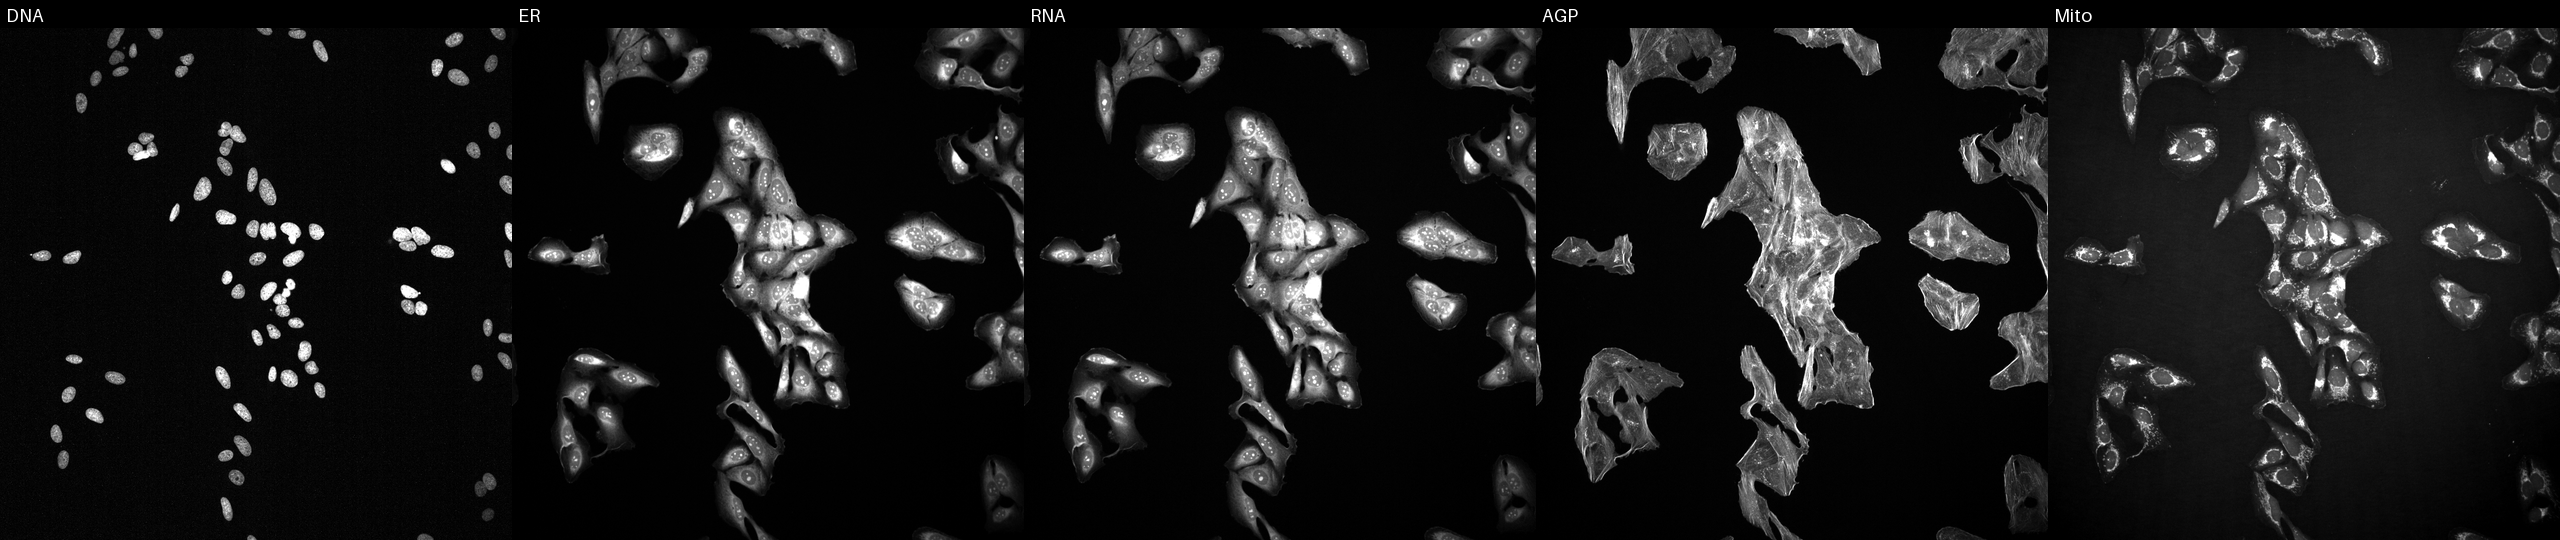
Five-channel Cell Painting image of U2OS cells exposed to a small-molecule compound (InChIKey WYWHKKSPHMUBEB-UHFFFAOYSA-N) (JUMP id JCP2022_102083). The five panels, left to right, show DNA (nuclei); ER (endoplasmic reticulum); RNA (nucleoli and cytoplasmic RNA); AGP (actin cytoskeleton, Golgi, and plasma membrane); Mito (mitochondria). Source 2, plate 1053600674, well D20.